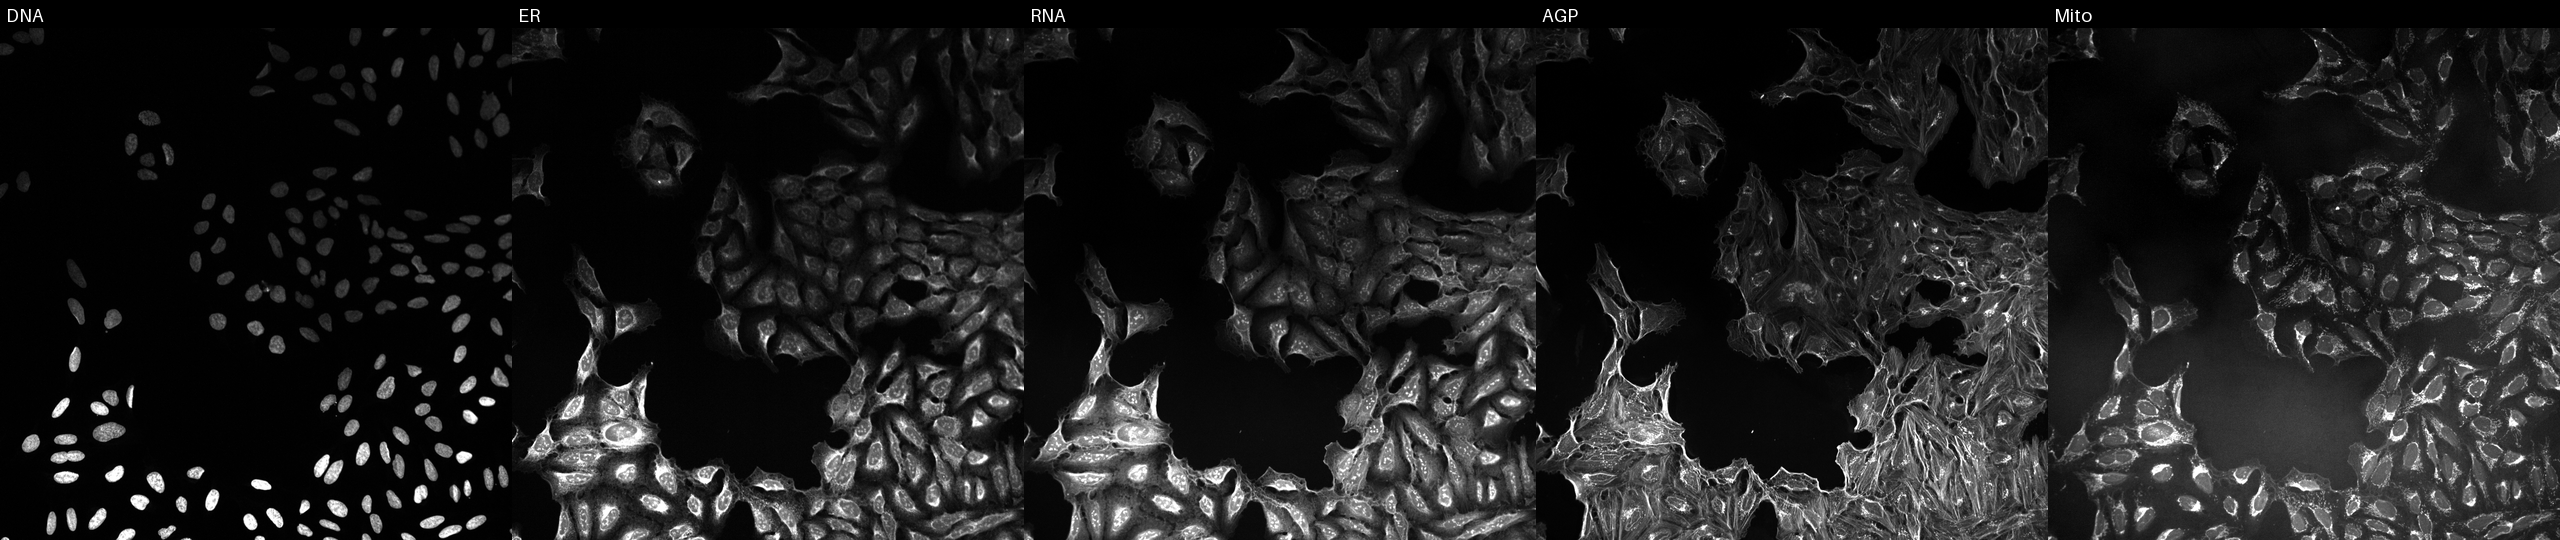
U2OS cells, Cell Painting assay, treated with dexamethasone (positive-control compound). Channels (left→right): DNA (nuclei); ER (endoplasmic reticulum); RNA (nucleoli and cytoplasmic RNA); AGP (actin cytoskeleton, Golgi, and plasma membrane); Mito (mitochondria). Each panel is percentile-stretched 16-bit fluorescence.